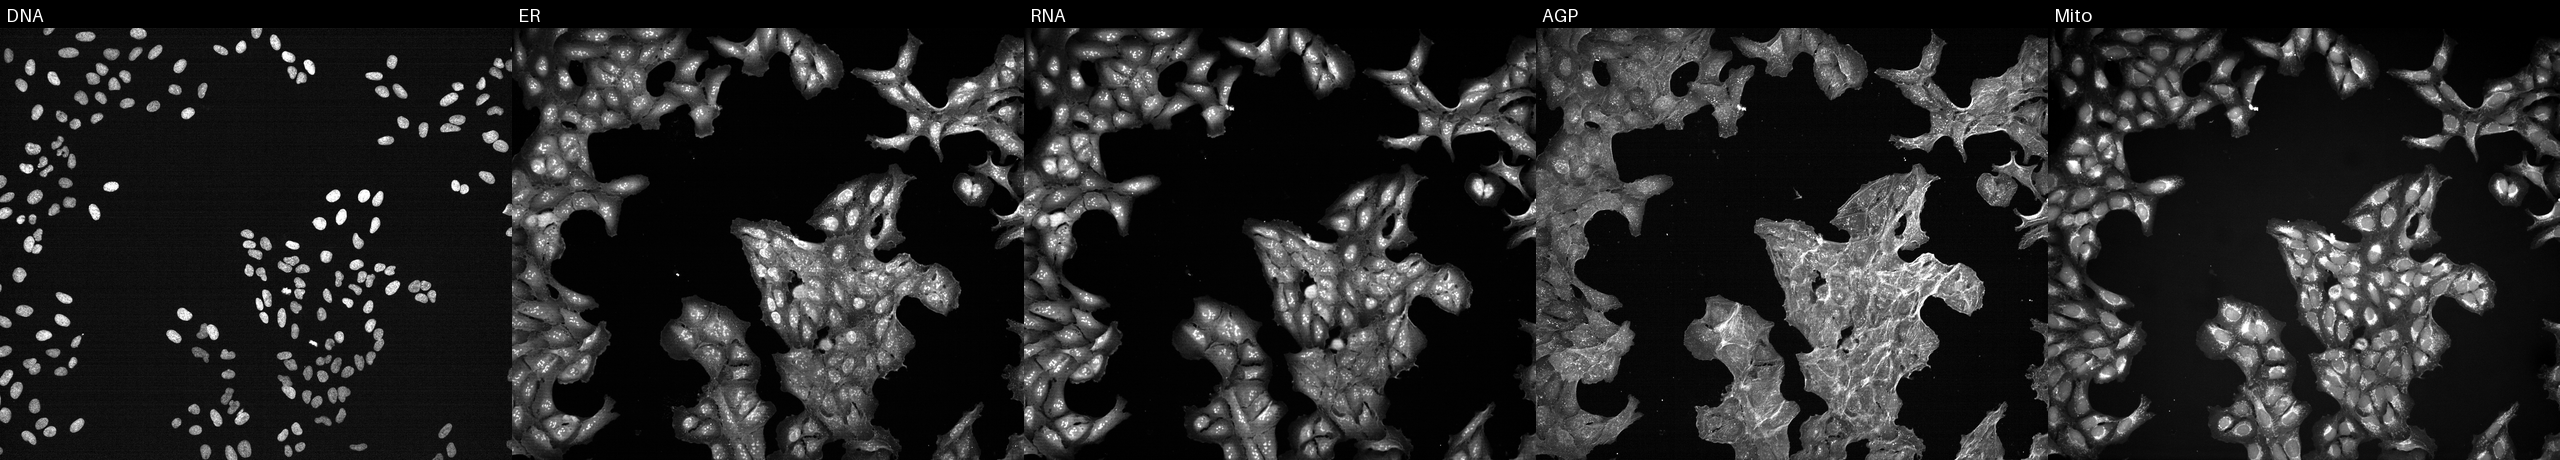
This image strip shows the five Cell Painting channels for a single field of U2OS cells exposed to a small-molecule compound (JUMP id JCP2022_077927). The five panels, left to right, show DNA, ER, RNA, AGP, and Mito.